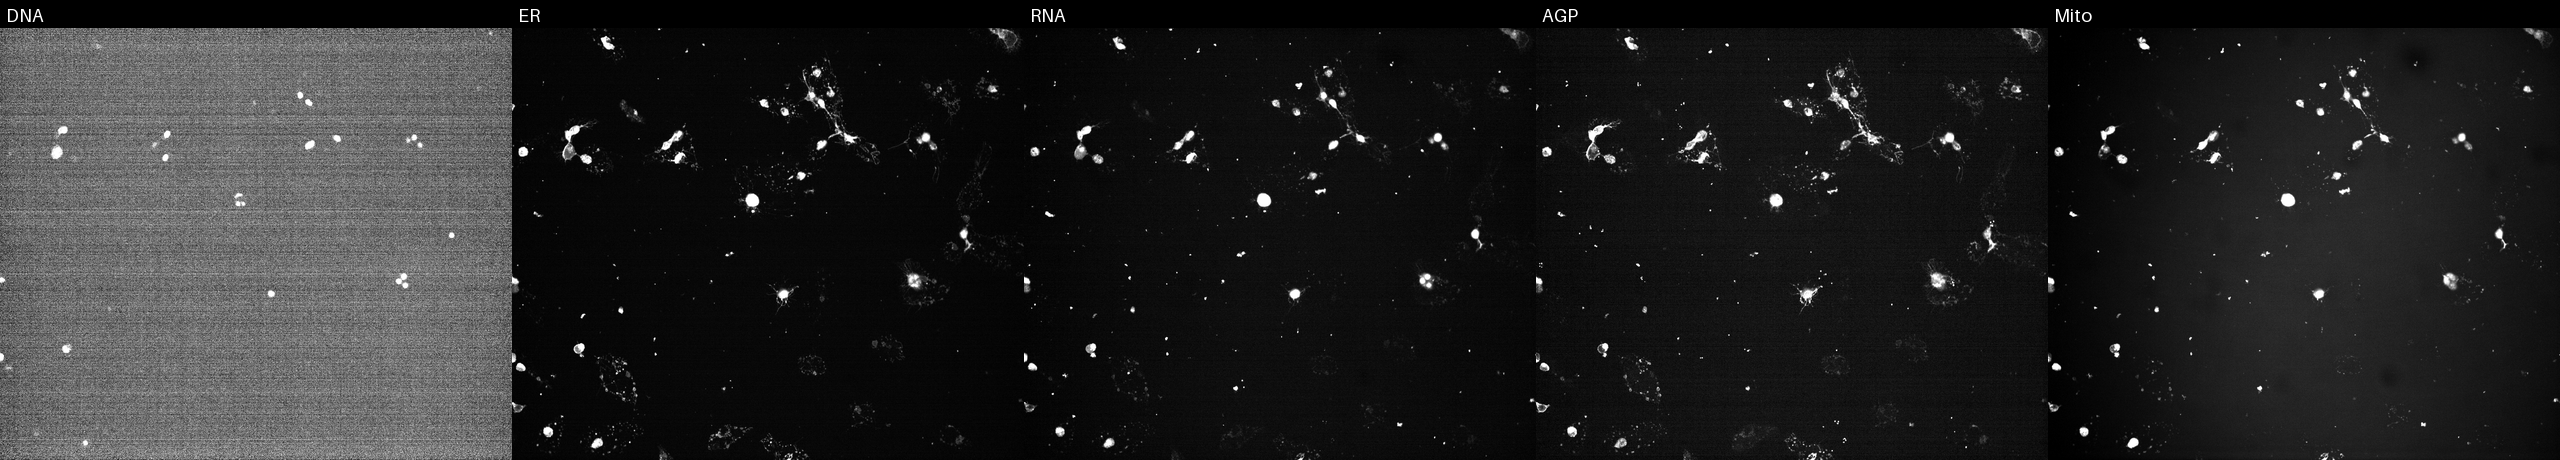
Five-channel Cell Painting image of U2OS cells treated with a small-molecule compound (InChIKey IAYGCINLNONXHY-UHFFFAOYSA-N) [SMILES: NC(=O)Nc1cc(-c2cccc(F)c2)sc1C(=O)NC1CCCNC1]. The five panels, left to right, show DNA, ER, RNA, AGP, and Mito. Source 7, plate CP1-SC1-25, well F22.